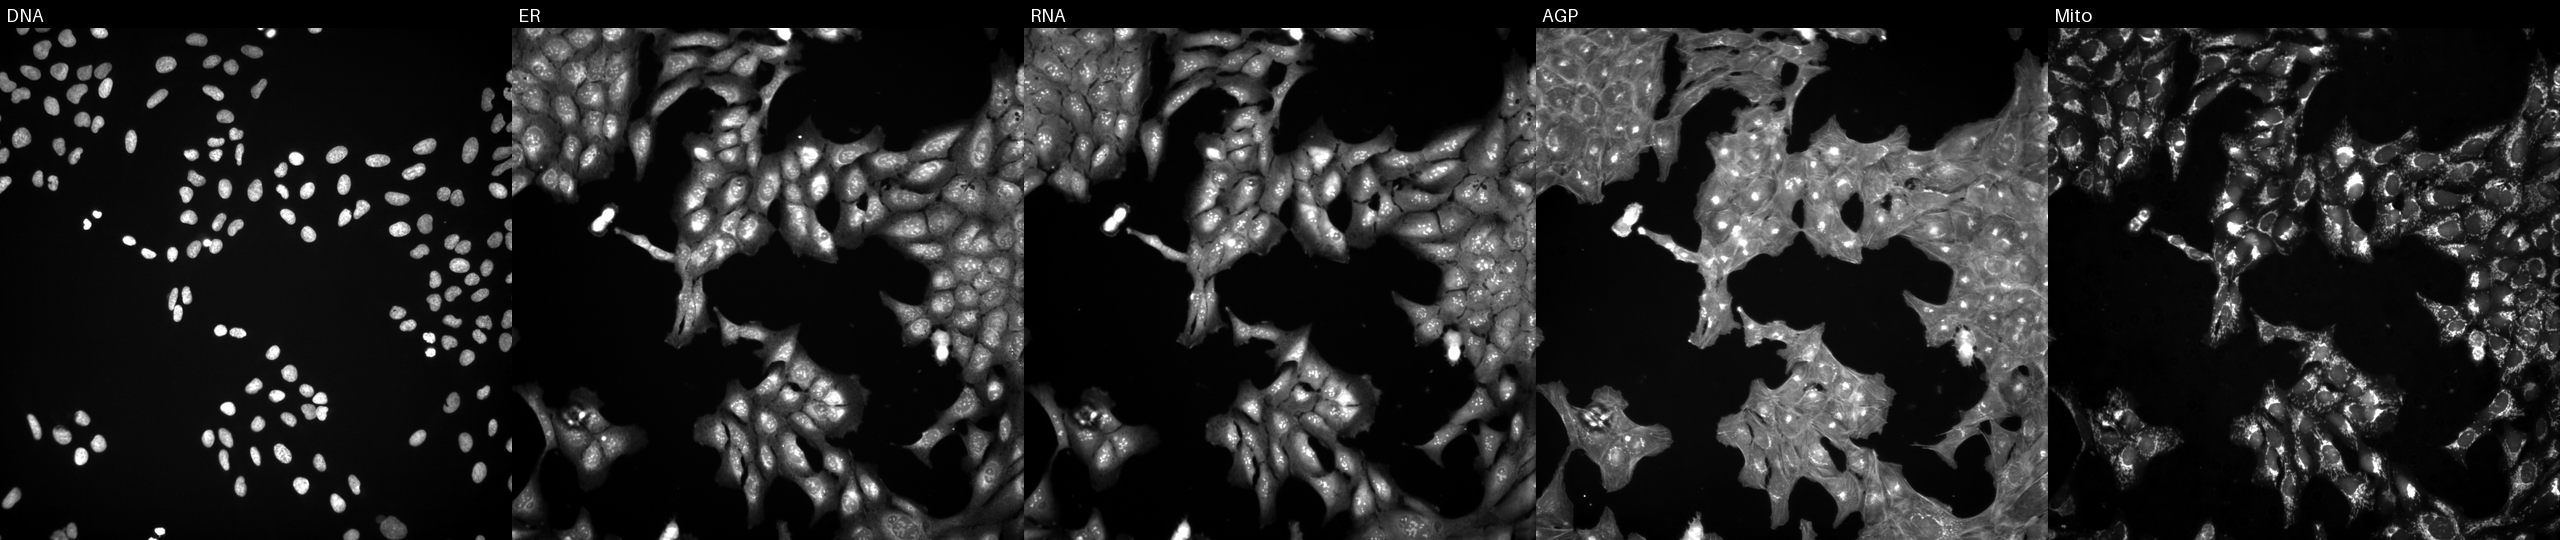
High-content fluorescence microscopy (Cell Painting). Cell line: U2OS. Perturbation: perturbed with a small-molecule compound (InChIKey PIWKPBJCKXDKJR-UHFFFAOYSA-N). The five panels, left to right, show DNA, ER, RNA, AGP, and Mito. Source 3, plate JCPQC051, well K16.